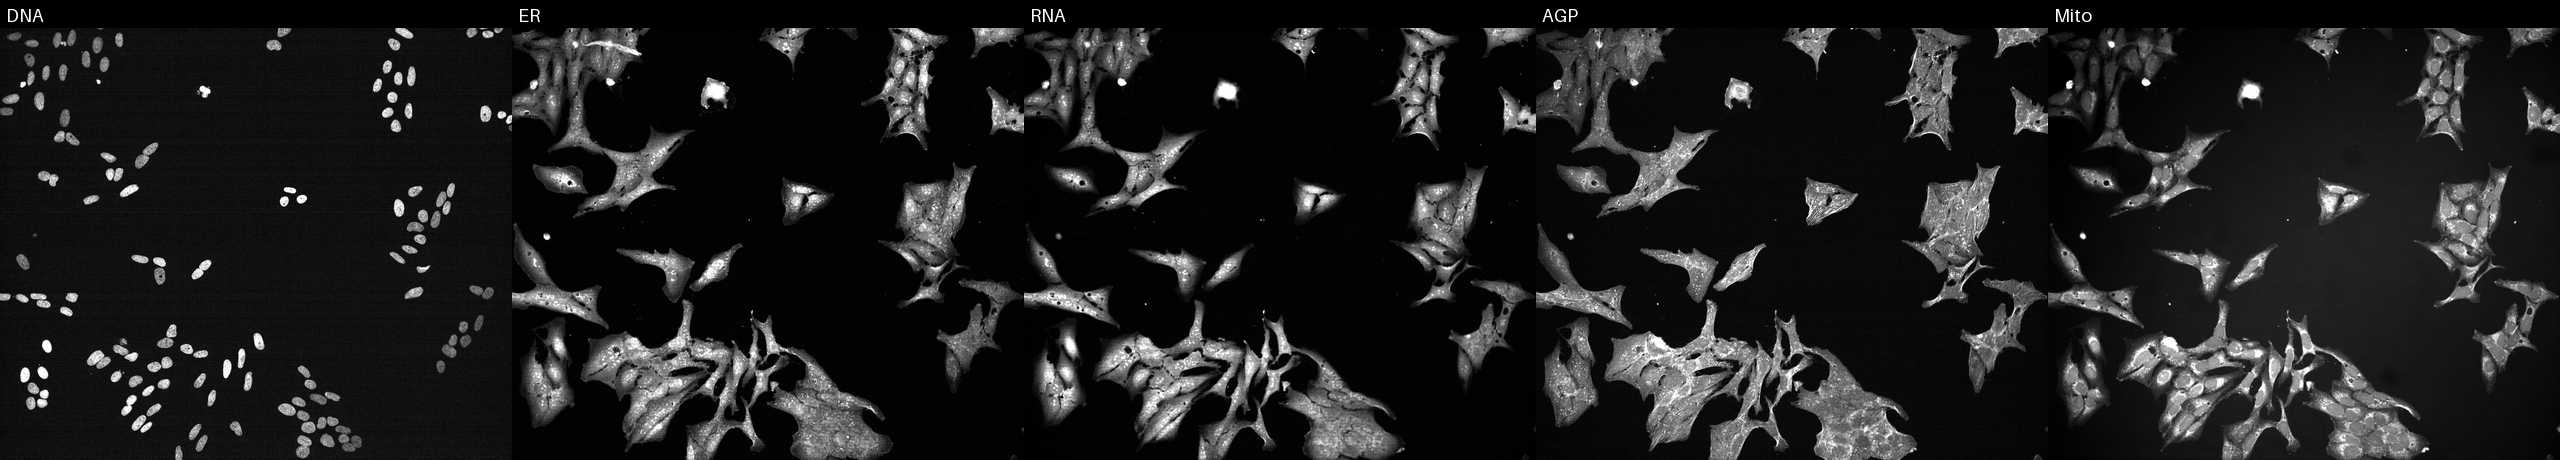
From left to right: DNA, ER, RNA, AGP, and Mito. U2OS osteosarcoma cells exposed to a small-molecule compound (InChIKey KAJXOWFGKYKMMZ-UHFFFAOYSA-N). Cell Painting assay, JUMP-CP dataset.